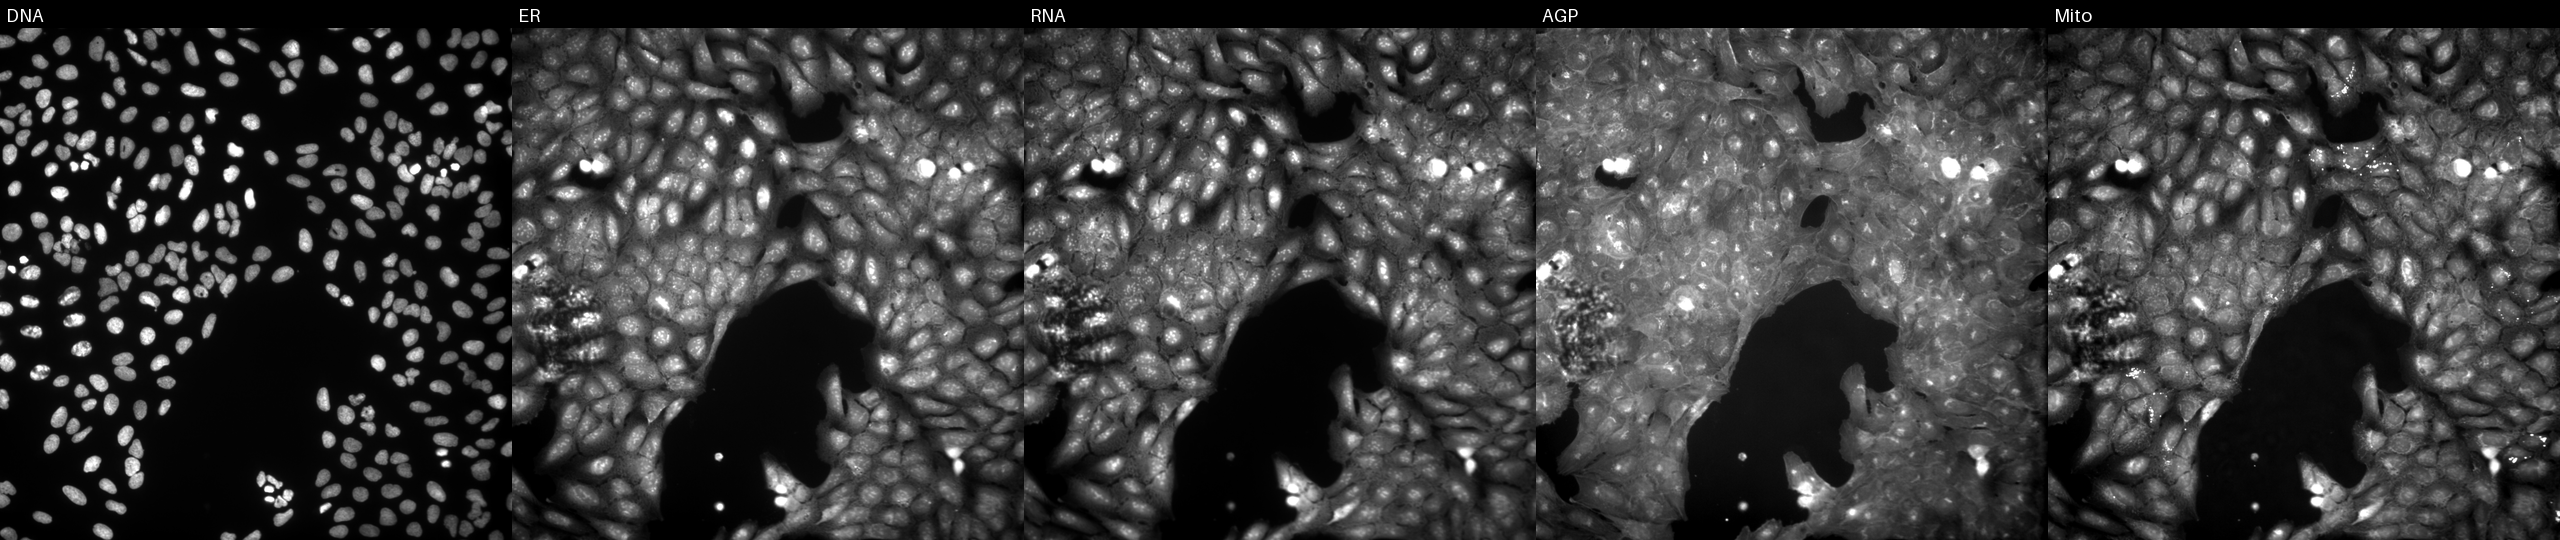
From left to right: DNA (nuclei); ER (endoplasmic reticulum); RNA (nucleoli and cytoplasmic RNA); AGP (actin cytoskeleton, Golgi, and plasma membrane); Mito (mitochondria). U2OS osteosarcoma cells perturbed with a small-molecule compound (InChIKey FAEKTUDLKDVPSY-UHFFFAOYSA-N) (JUMP id JCP2022_019332). Cell Painting assay, JUMP-CP dataset. Source 9, plate GR00003382, well Q35.